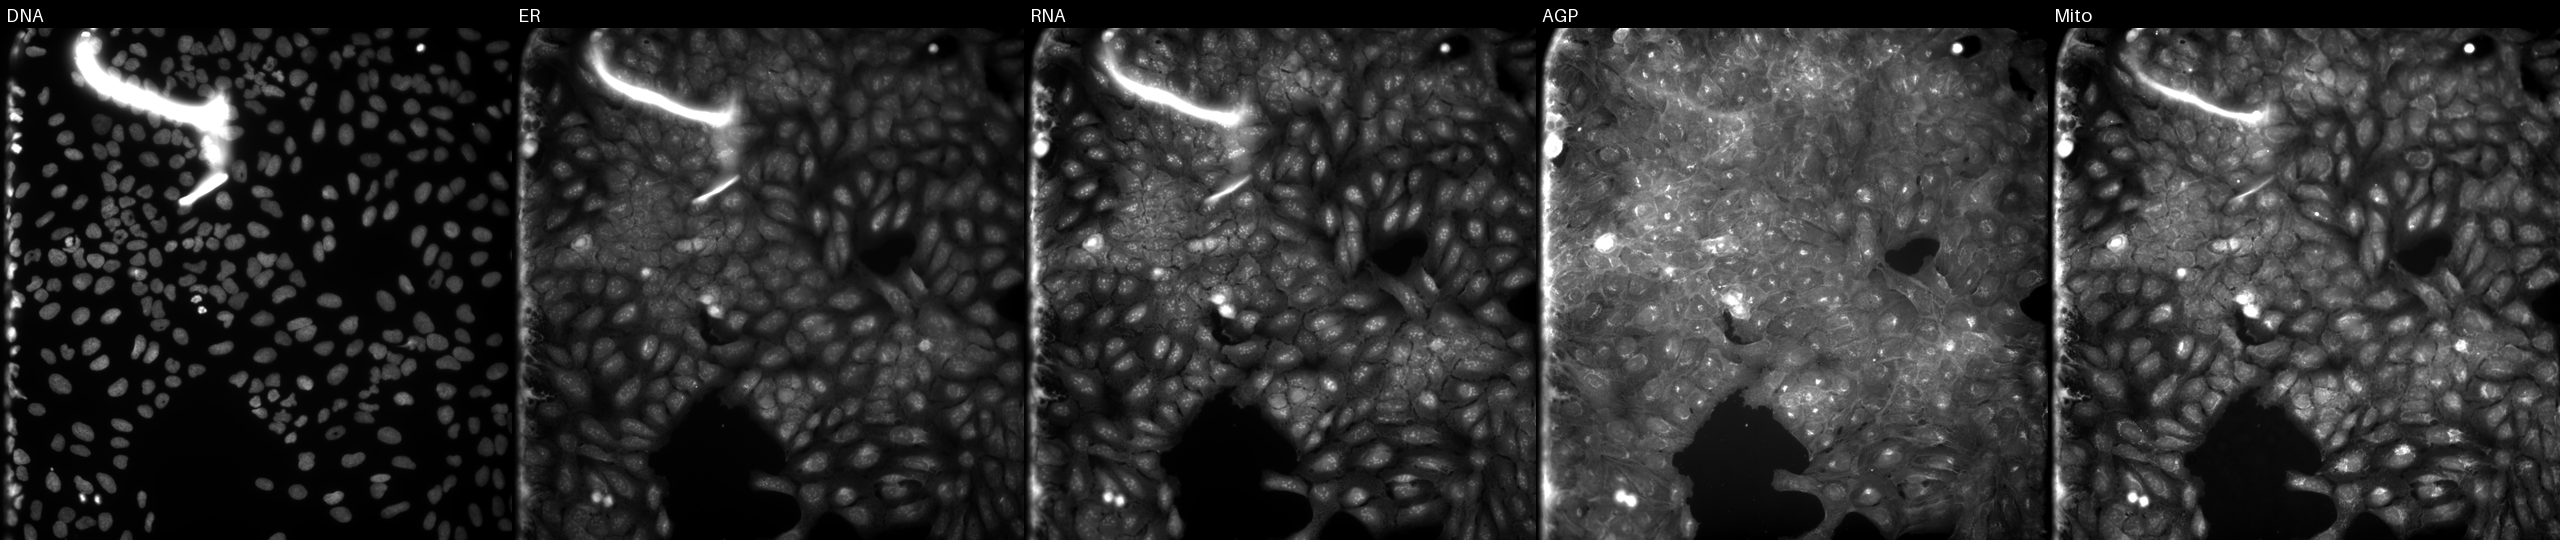
U2OS cells, Cell Painting assay, perturbed with a small-molecule compound (JUMP id JCP2022_095307). Channels (left→right): Hoechst 33342, concanavalin A, SYTO 14, phalloidin and WGA, MitoTracker. Each panel is percentile-stretched 16-bit fluorescence.